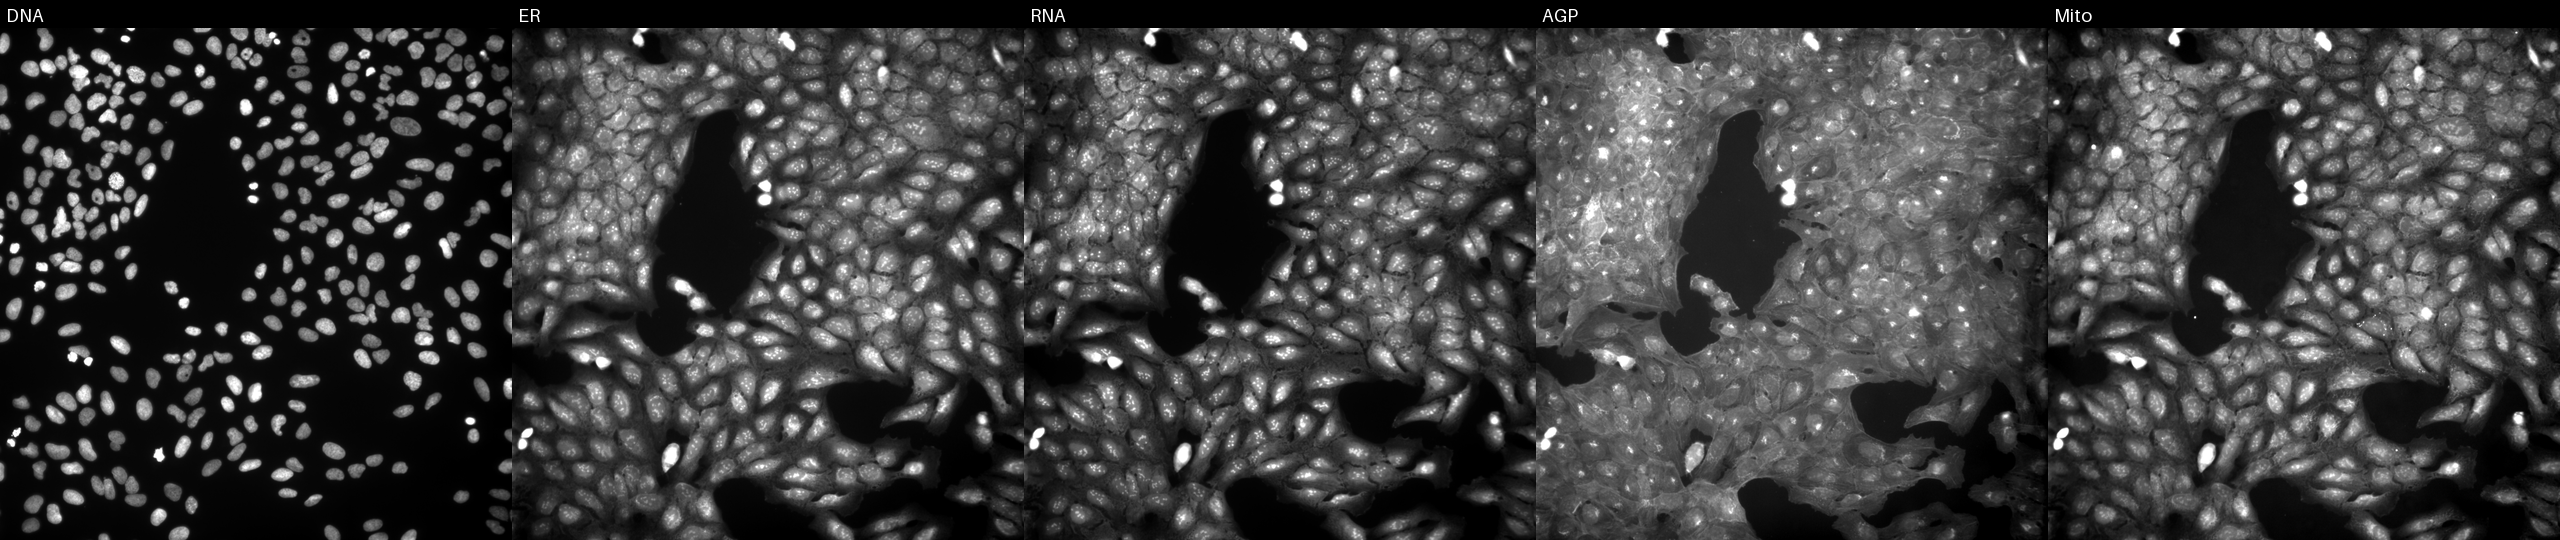
The five panels, left to right, show DNA (nuclei); ER (endoplasmic reticulum); RNA (nucleoli and cytoplasmic RNA); AGP (actin cytoskeleton, Golgi, and plasma membrane); Mito (mitochondria). U2OS osteosarcoma cells perturbed with a small-molecule compound. Cell Painting assay, JUMP-CP dataset. Source 9, plate GR00003382, well C33.